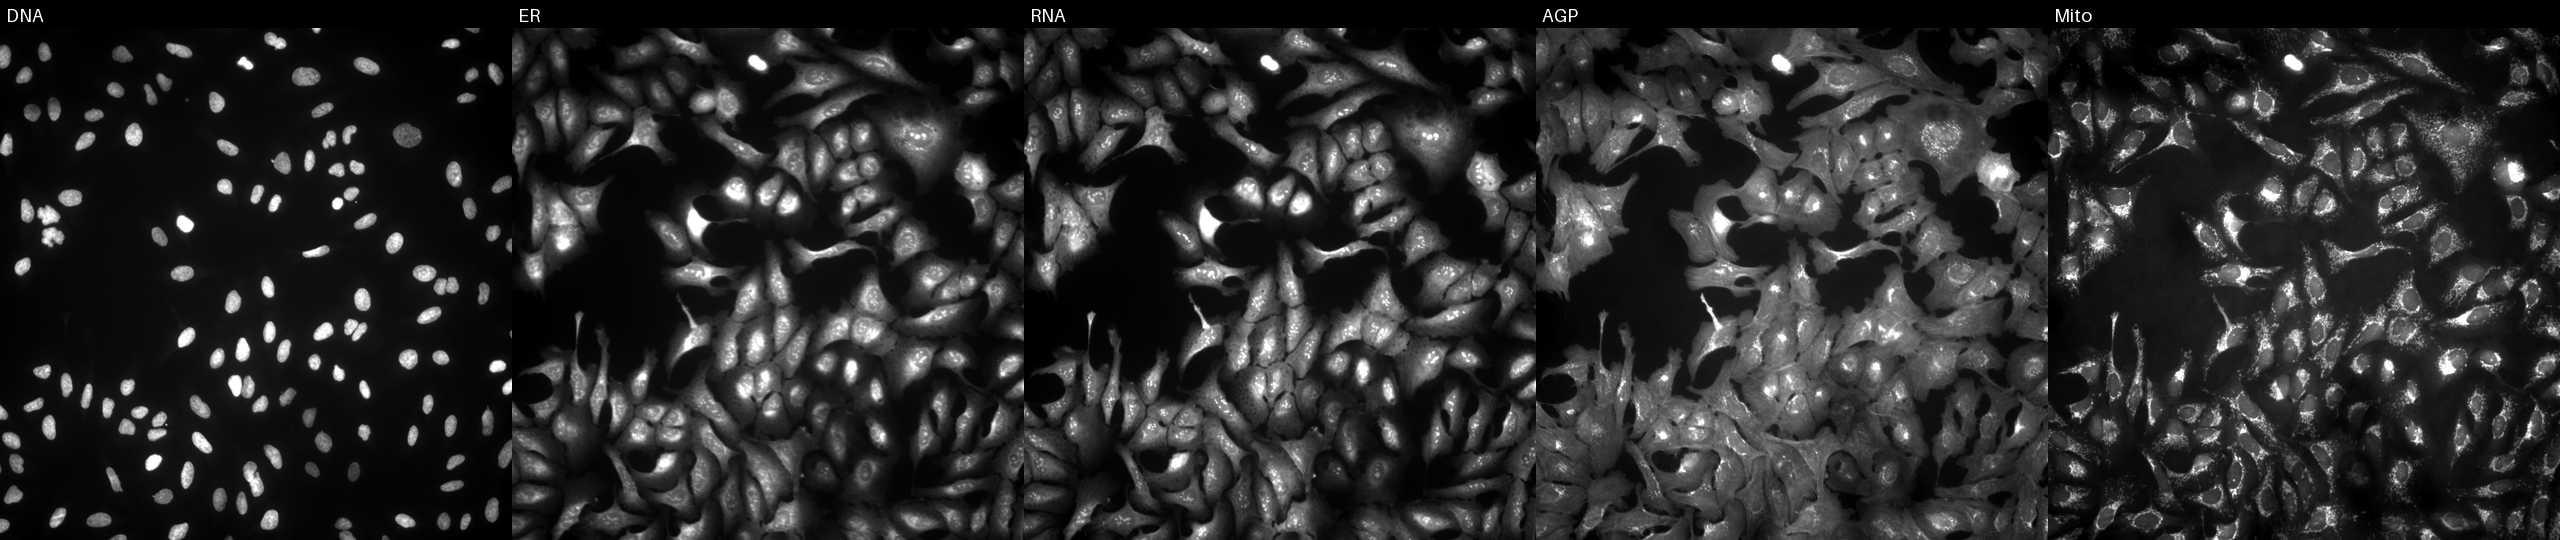
This image strip shows the five Cell Painting channels for a single field of U2OS cells with USP6NL overexpressed (ORF) (JUMP id JCP2022_902088). Channels (left→right): Hoechst 33342, concanavalin A, SYTO 14, phalloidin and WGA, MitoTracker.